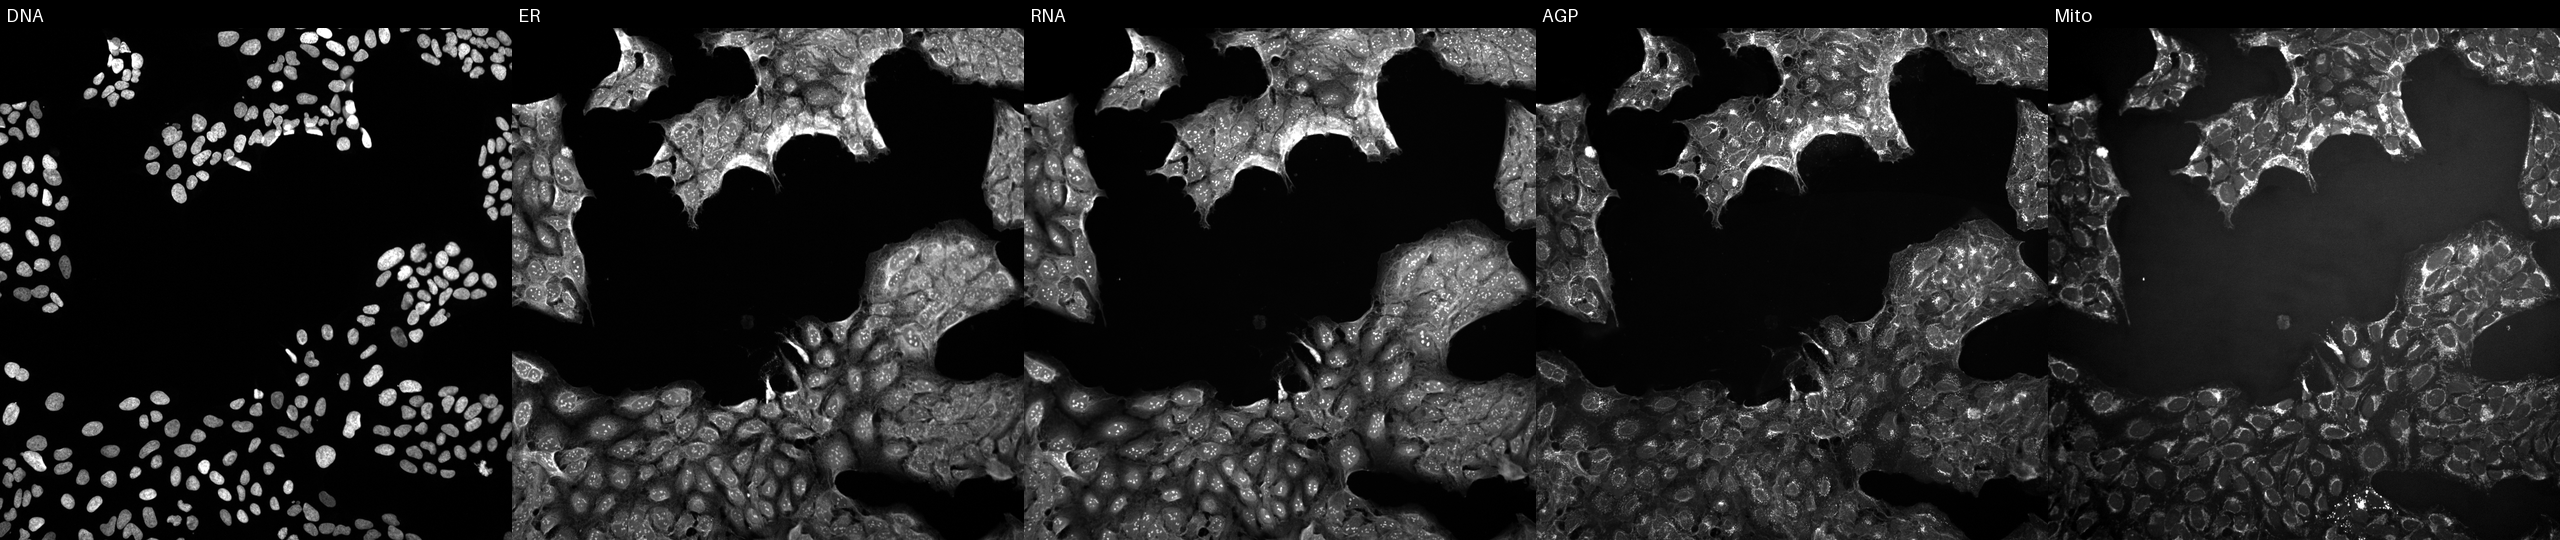
Channels (left→right): Hoechst 33342, concanavalin A, SYTO 14, phalloidin and WGA, MitoTracker. U2OS osteosarcoma cells treated with LY2109761 (positive-control compound) (JUMP id JCP2022_035095). Cell Painting assay, JUMP-CP dataset.